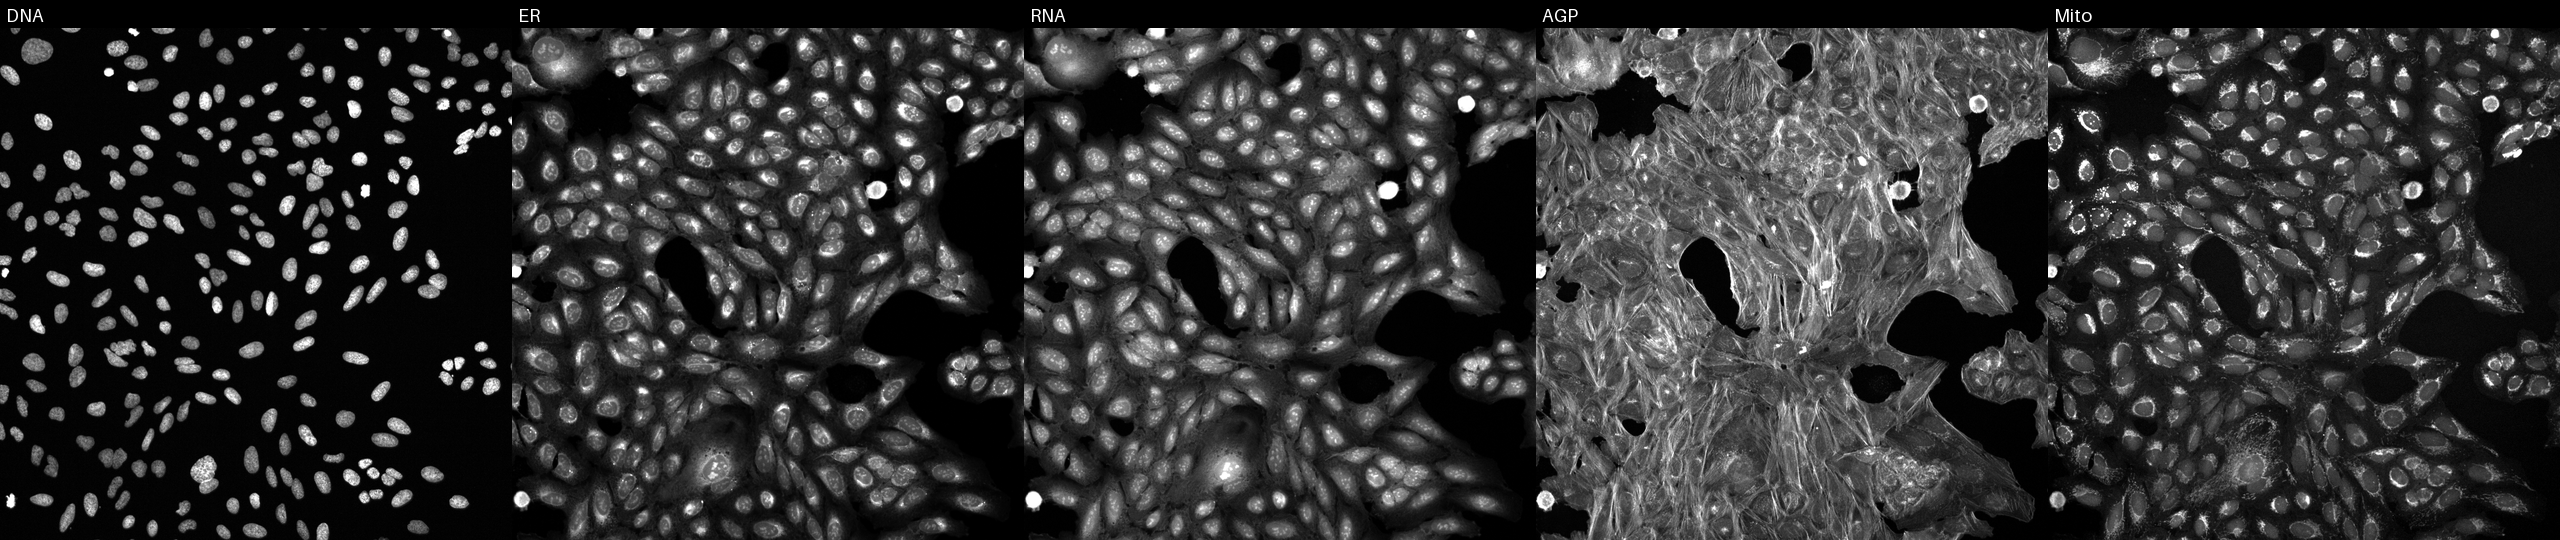
This image strip shows the five Cell Painting channels for a single field of U2OS cells exposed to a small-molecule compound (InChIKey NATUGRZILSSCON-UHFFFAOYSA-N) [SMILES: CCS(=O)(=O)N1CCc2nc(-c3cccc(OC)c3)sc2C1] (JUMP id JCP2022_057791). The five panels, left to right, show Hoechst 33342, concanavalin A, SYTO 14, phalloidin and WGA, MitoTracker.